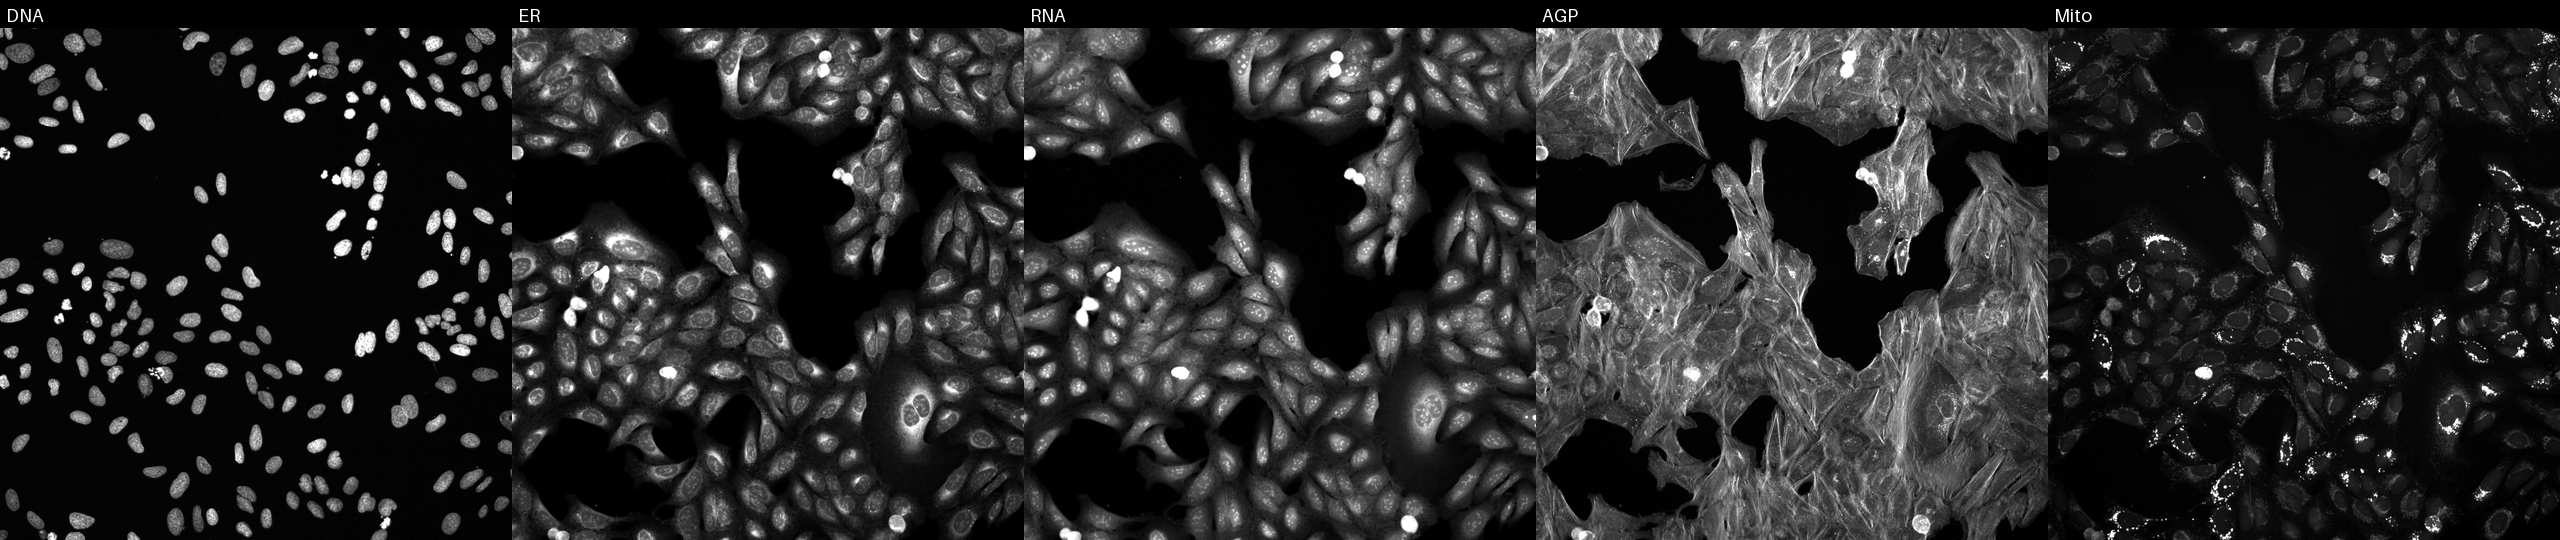
U2OS cells, Cell Painting assay, exposed to a small-molecule compound (JUMP id JCP2022_016288). From left to right: Hoechst 33342, concanavalin A, SYTO 14, phalloidin and WGA, MitoTracker. Each panel is percentile-stretched 16-bit fluorescence.